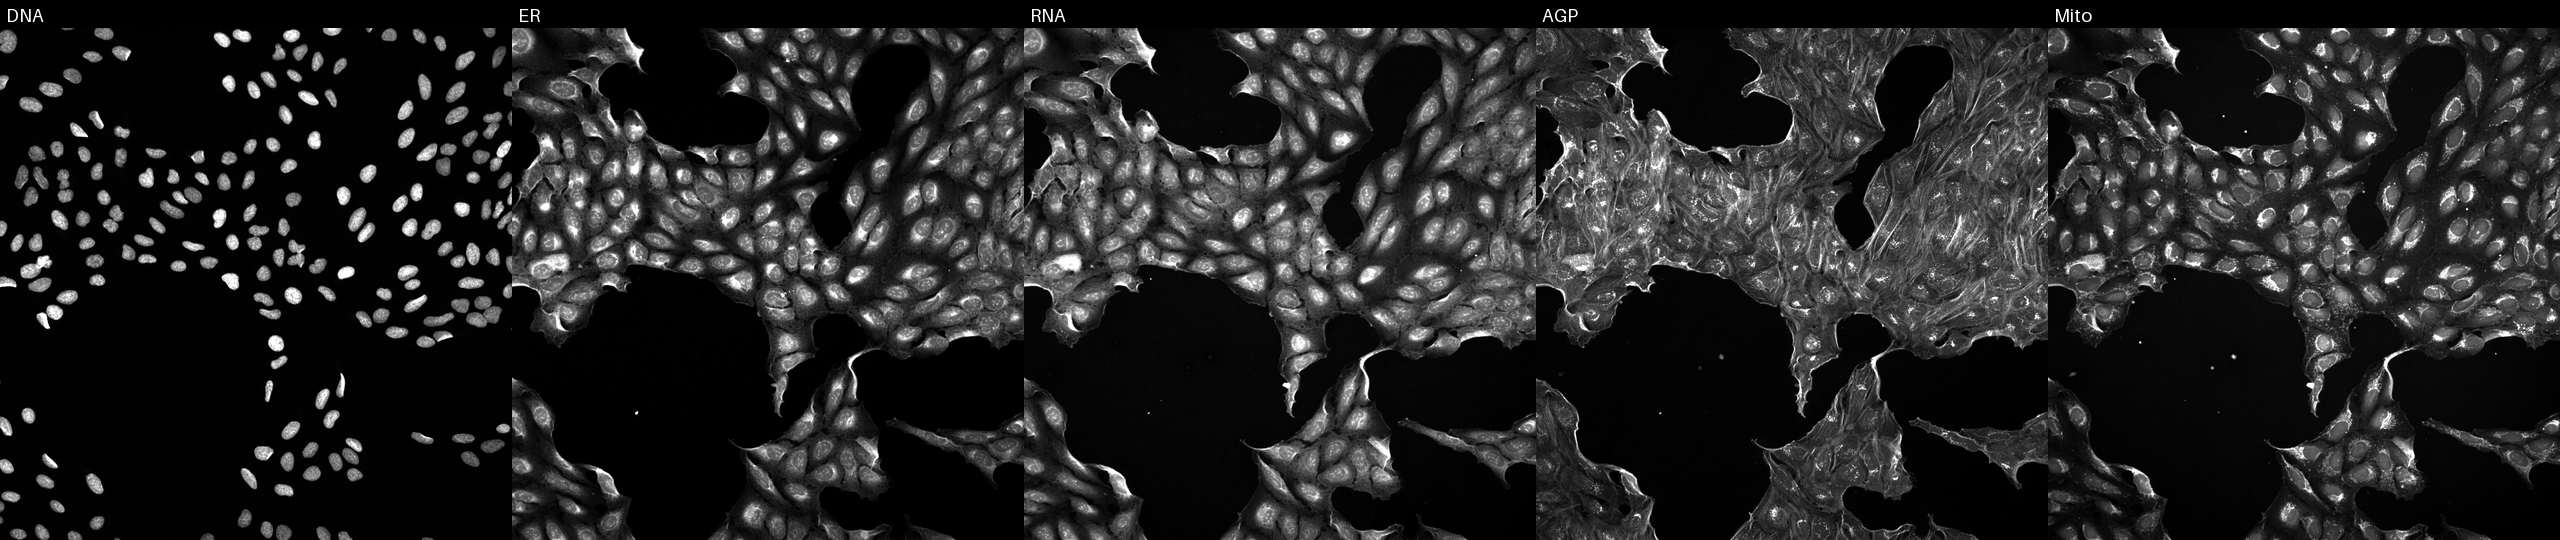
Panels show, left to right, DNA, ER, RNA, AGP, and Mito. U2OS osteosarcoma cells treated with DMSO vehicle only (negative control). Cell Painting assay, JUMP-CP dataset.